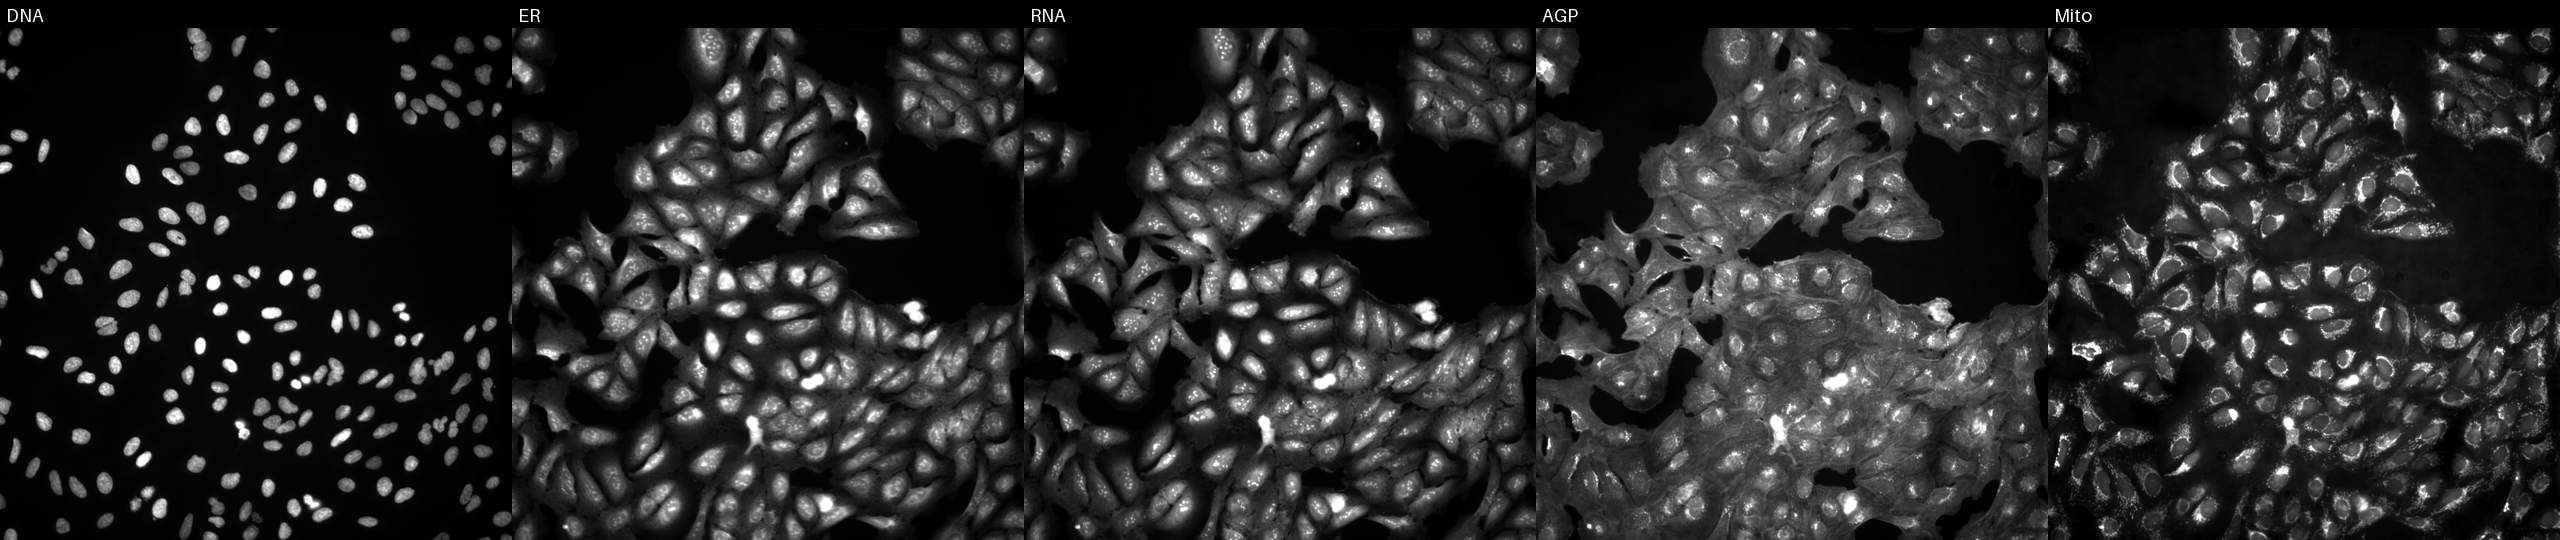
This image strip shows the five Cell Painting channels for a single field of U2OS cells in an empty control well (no perturbation). The five panels, left to right, show Hoechst 33342, concanavalin A, SYTO 14, phalloidin and WGA, MitoTracker.